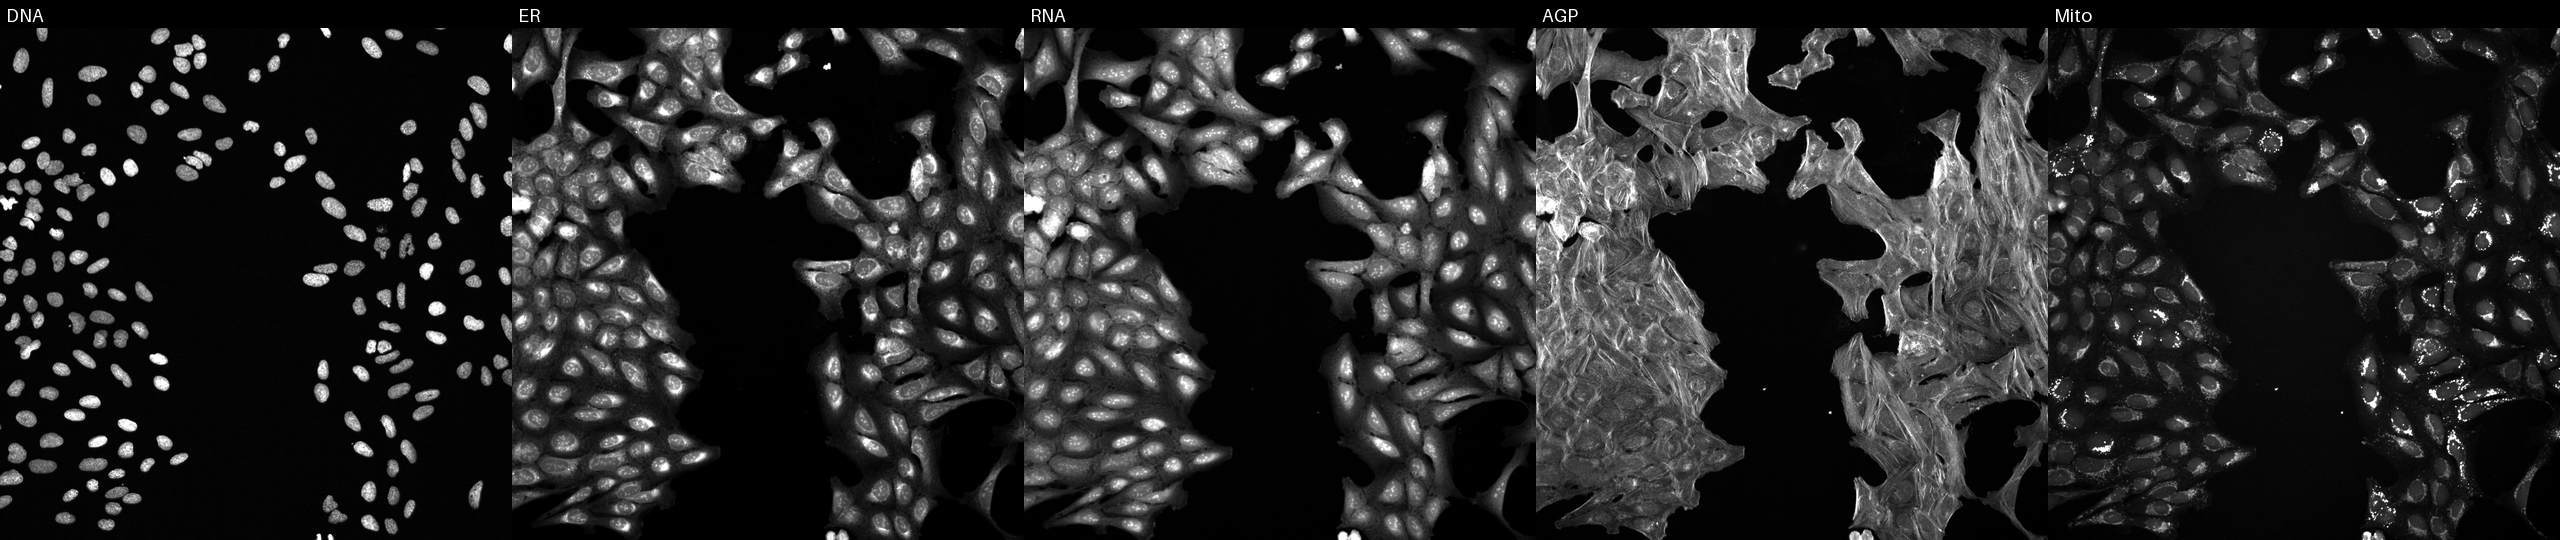
Panels show, left to right, Hoechst 33342, concanavalin A, SYTO 14, phalloidin and WGA, MitoTracker. U2OS osteosarcoma cells treated with a small-molecule compound (InChIKey YCYMCMYLORLIJX-UHFFFAOYSA-N) (JUMP id JCP2022_107658). Cell Painting assay, JUMP-CP dataset.